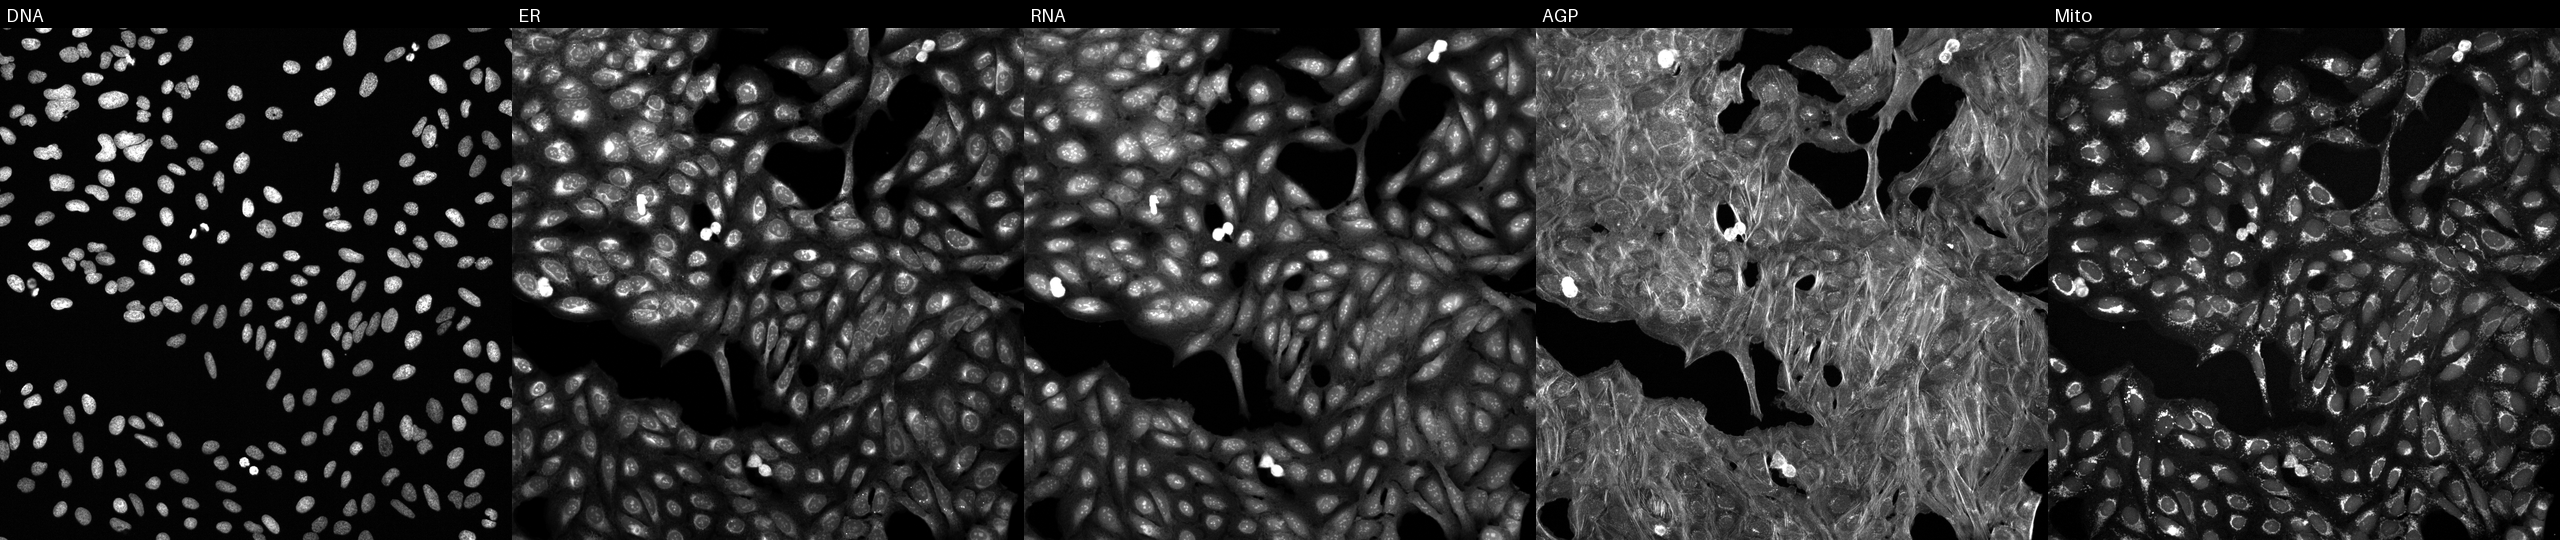
High-content fluorescence microscopy (Cell Painting). Cell line: U2OS. Perturbation: treated with a small-molecule compound (InChIKey NZHGWWWHIYHZNX-UHFFFAOYSA-N) (JUMP id JCP2022_062326). The five panels, left to right, show DNA (nuclei); ER (endoplasmic reticulum); RNA (nucleoli and cytoplasmic RNA); AGP (actin cytoskeleton, Golgi, and plasma membrane); Mito (mitochondria). Source 6, plate 110000293093, well B16.